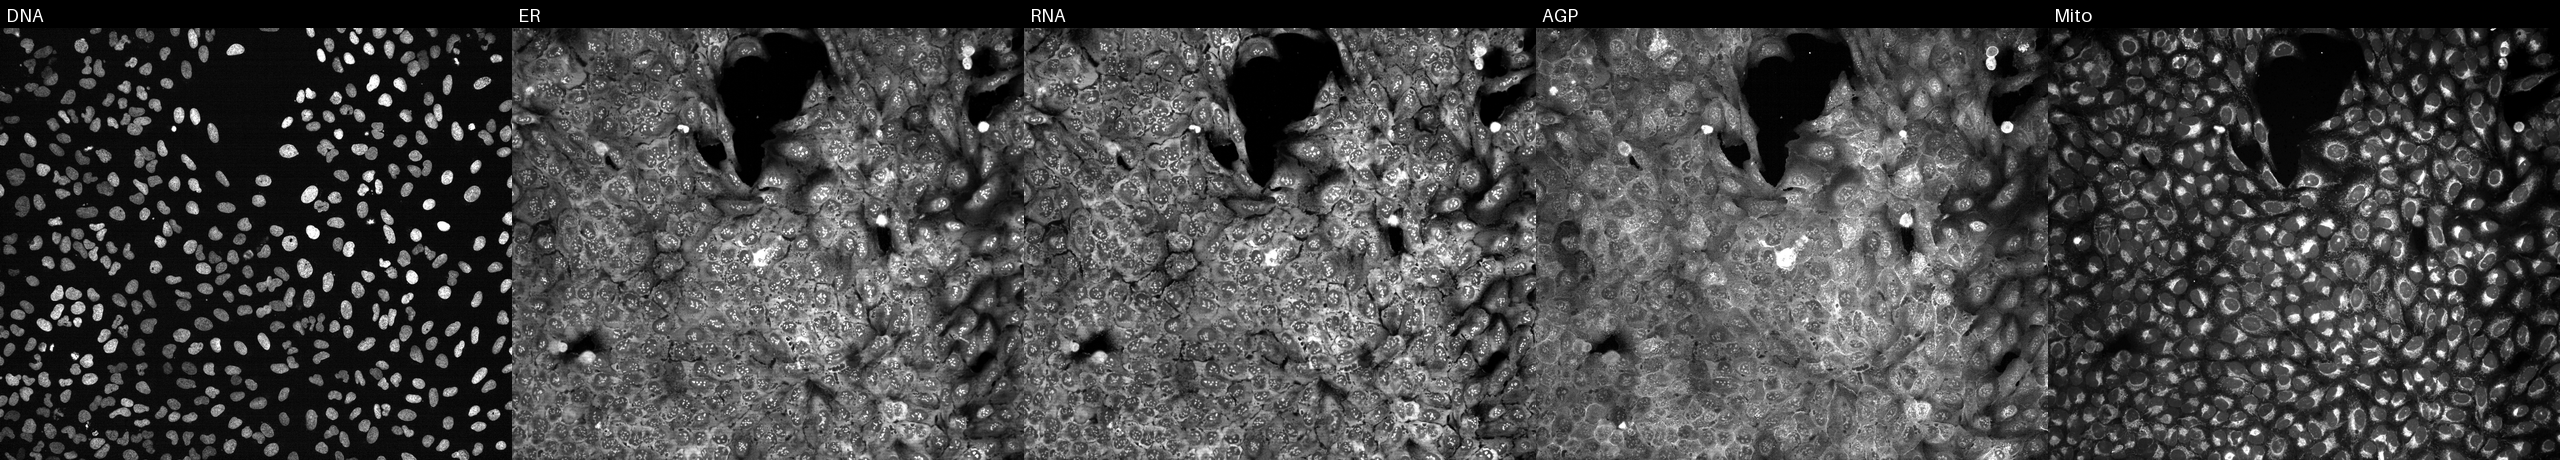
The five panels, left to right, show Hoechst 33342, concanavalin A, SYTO 14, phalloidin and WGA, MitoTracker. U2OS osteosarcoma cells with CNTF knocked out by CRISPR (JUMP id JCP2022_801424). Cell Painting assay, JUMP-CP dataset.